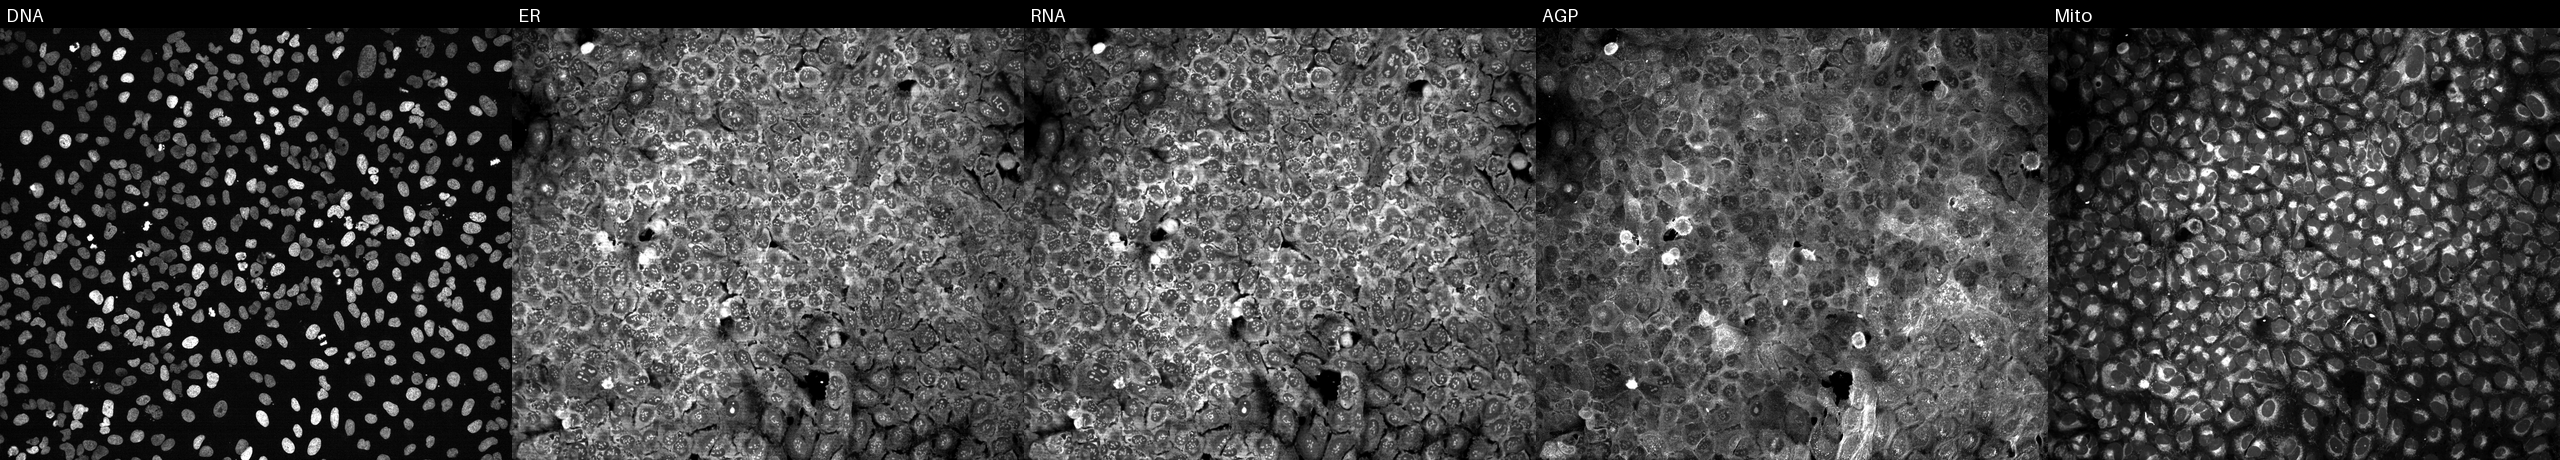
Five-channel Cell Painting image of U2OS cells with ATP10D knocked out by CRISPR. The five panels, left to right, show DNA (nuclei); ER (endoplasmic reticulum); RNA (nucleoli and cytoplasmic RNA); AGP (actin cytoskeleton, Golgi, and plasma membrane); Mito (mitochondria). Source 13, plate CP-CC9-R2-01, well H21.